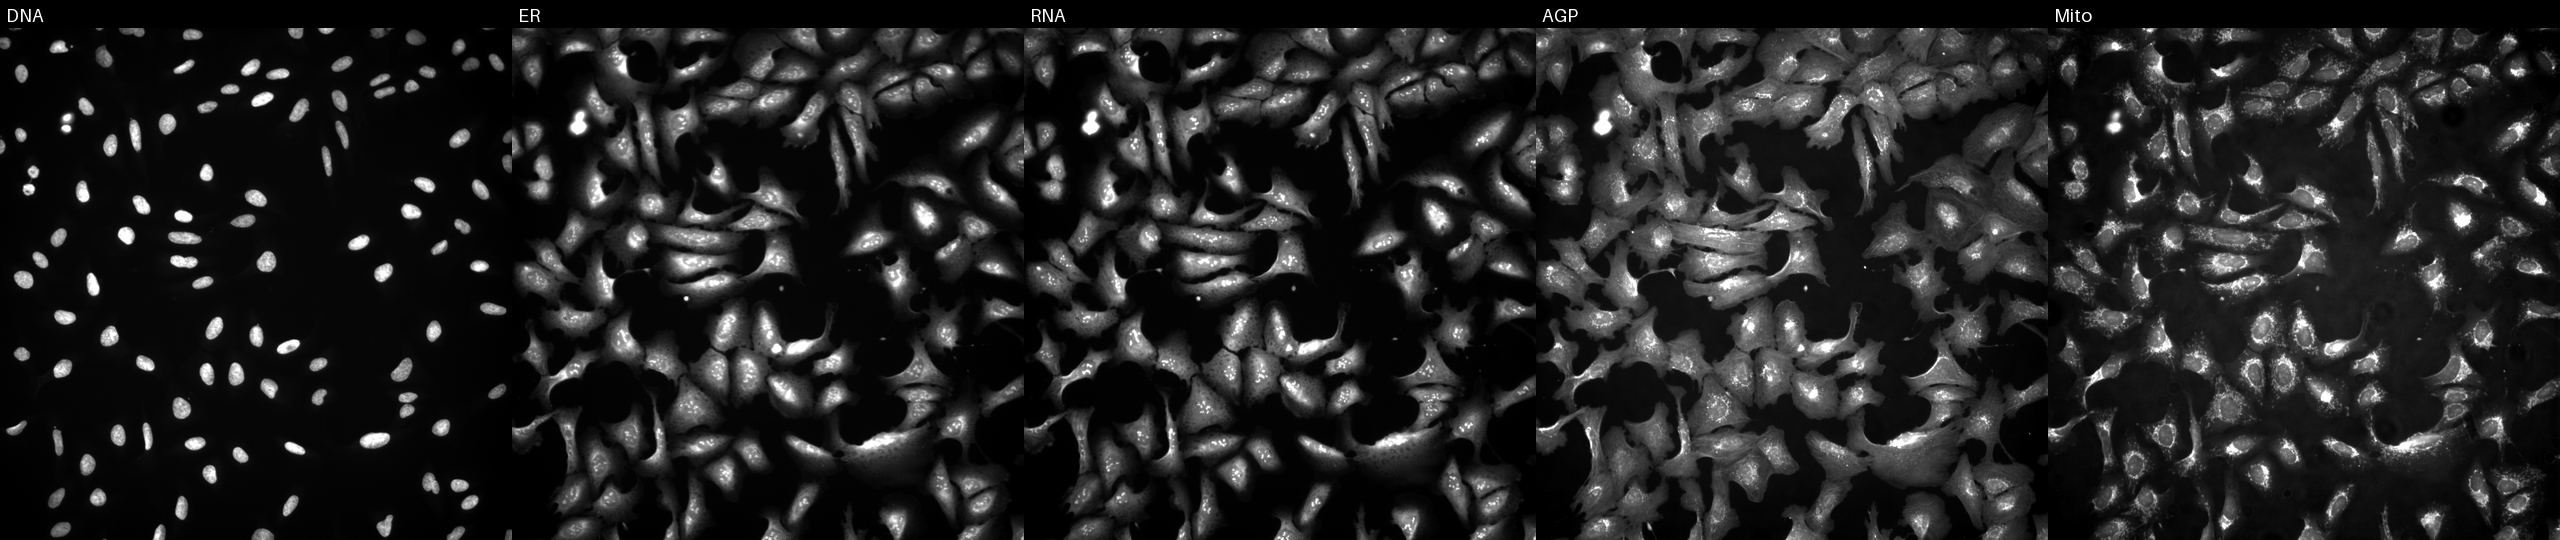
Panels show, left to right, DNA, ER, RNA, AGP, and Mito. U2OS osteosarcoma cells with LURAP1 overexpressed (ORF) (JUMP id JCP2022_905329). Cell Painting assay, JUMP-CP dataset. Source 4, plate BR00124787, well H10.